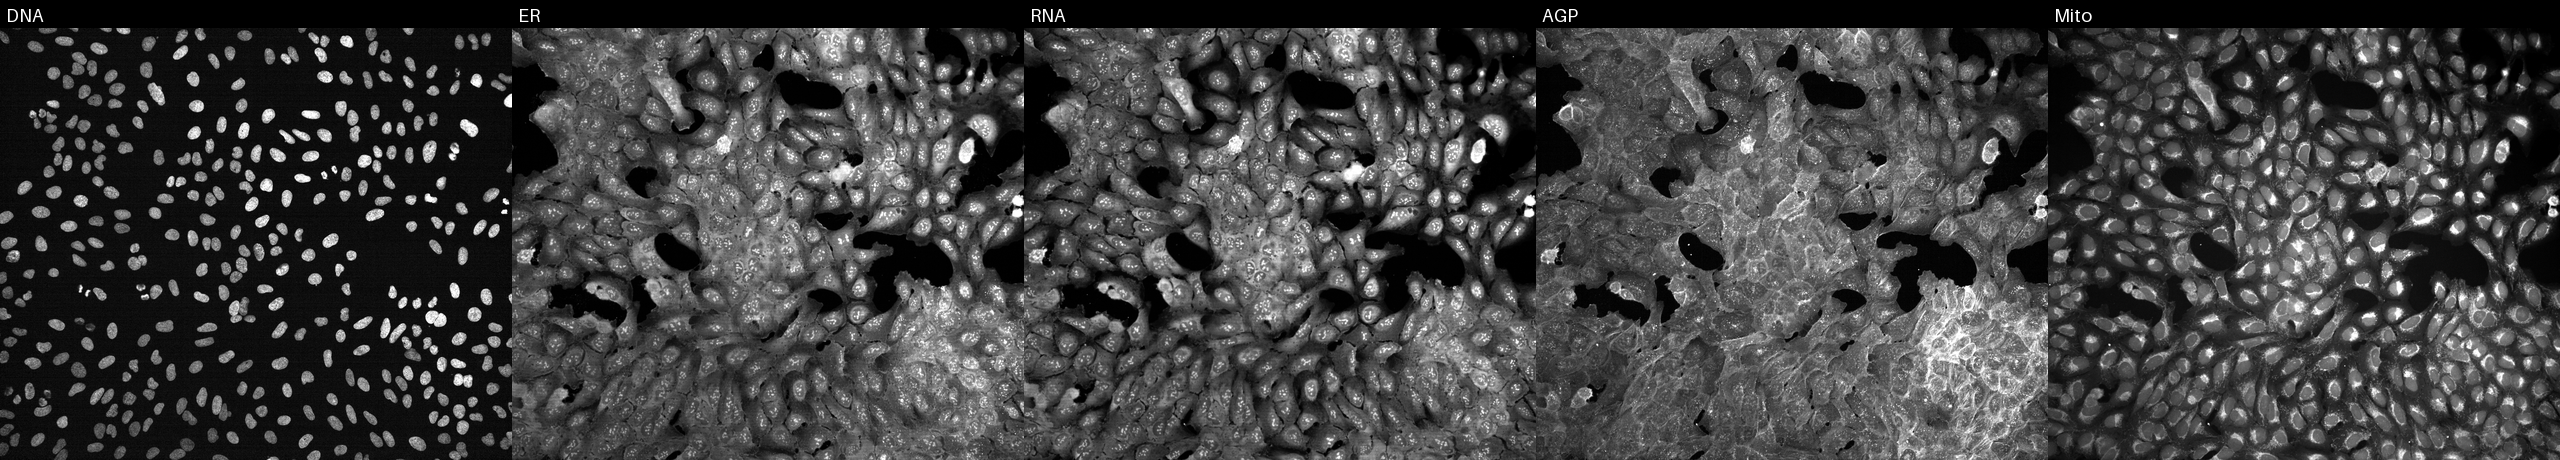
High-content fluorescence microscopy (Cell Painting). Cell line: U2OS. Perturbation: exposed to DMSO alone as a negative control (JUMP id JCP2022_033924). Channels (left→right): DNA (nuclei); ER (endoplasmic reticulum); RNA (nucleoli and cytoplasmic RNA); AGP (actin cytoskeleton, Golgi, and plasma membrane); Mito (mitochondria). Source 7, plate CP3-SC1-25, well H02.